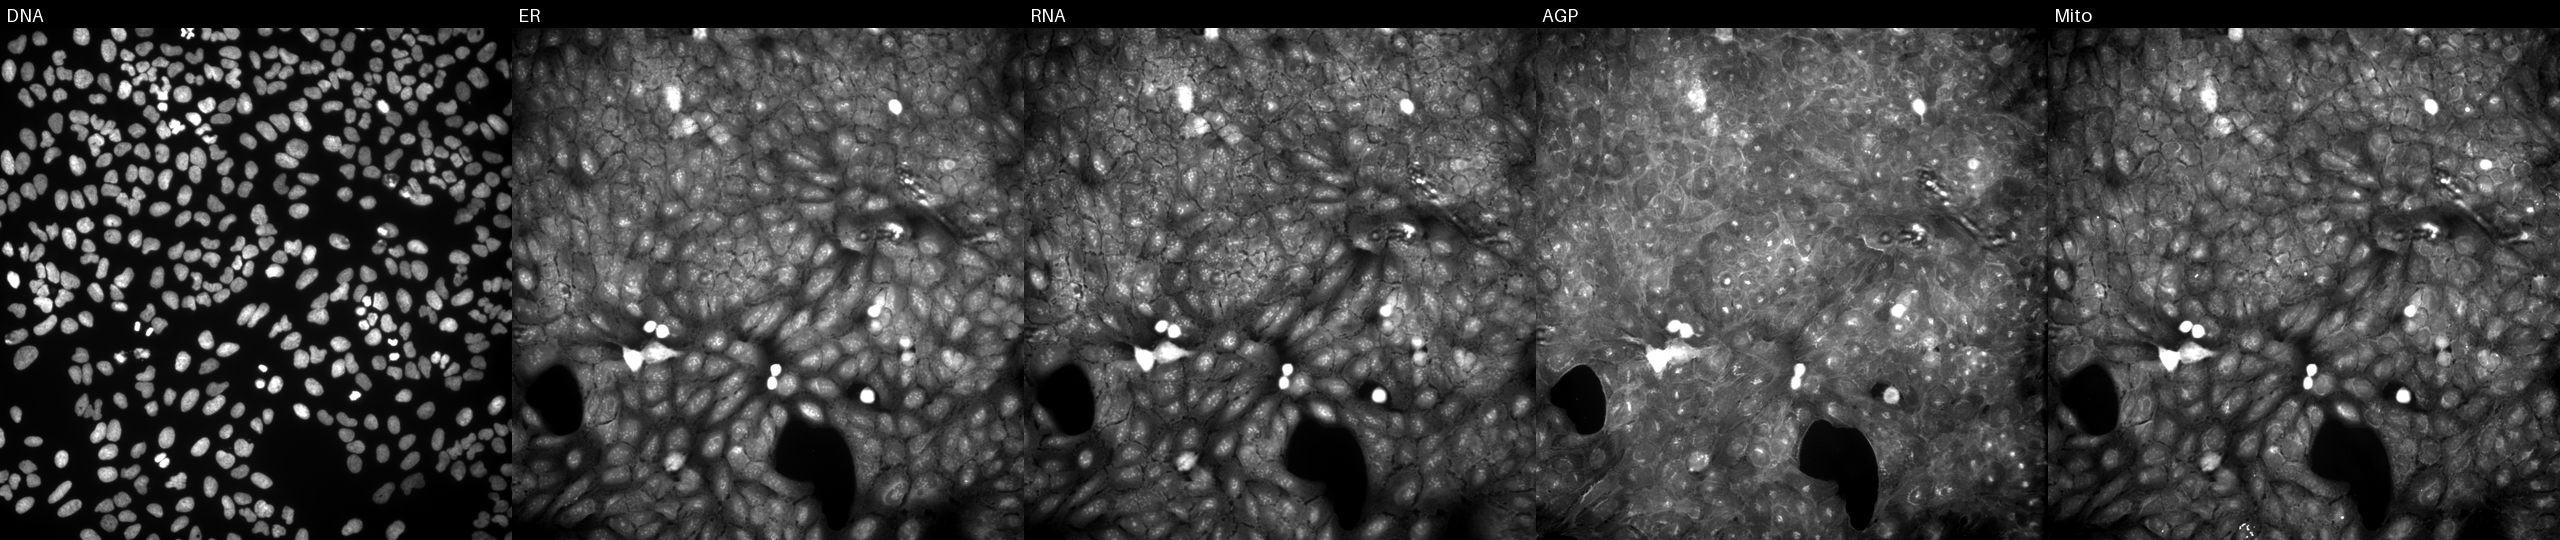
Five-channel Cell Painting image of U2OS cells treated with a small-molecule compound (InChIKey IINBTNNKFAPBRB-UHFFFAOYSA-N) (JUMP id JCP2022_035276). The five panels, left to right, show DNA, ER, RNA, AGP, and Mito.